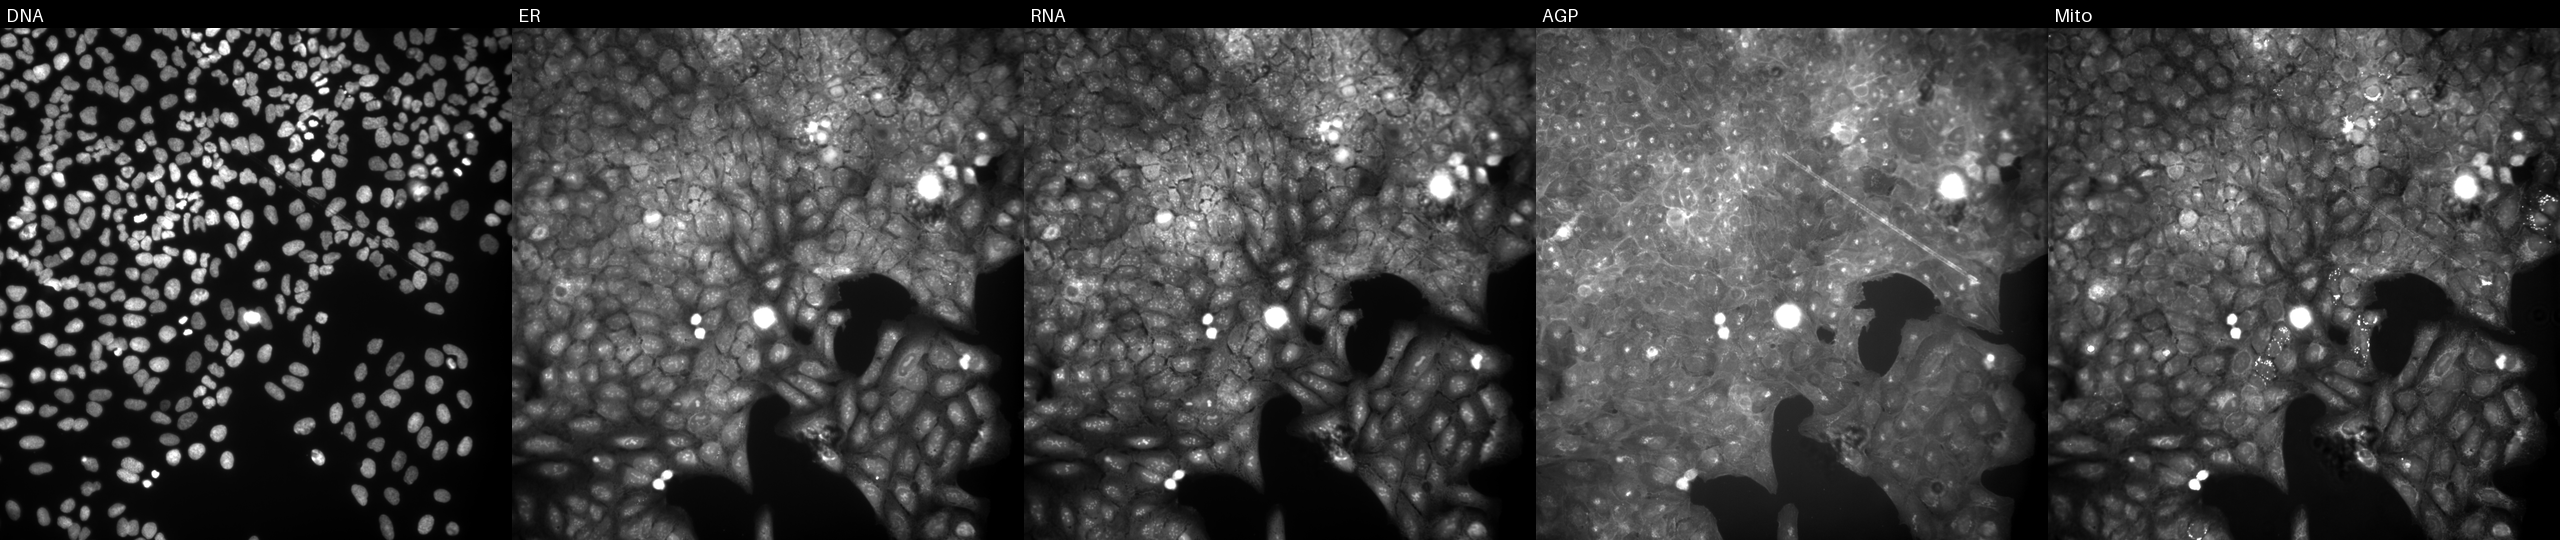
Five-channel Cell Painting image of U2OS cells exposed to the positive-control compound quinidine. The five panels, left to right, show DNA (nuclei); ER (endoplasmic reticulum); RNA (nucleoli and cytoplasmic RNA); AGP (actin cytoskeleton, Golgi, and plasma membrane); Mito (mitochondria).